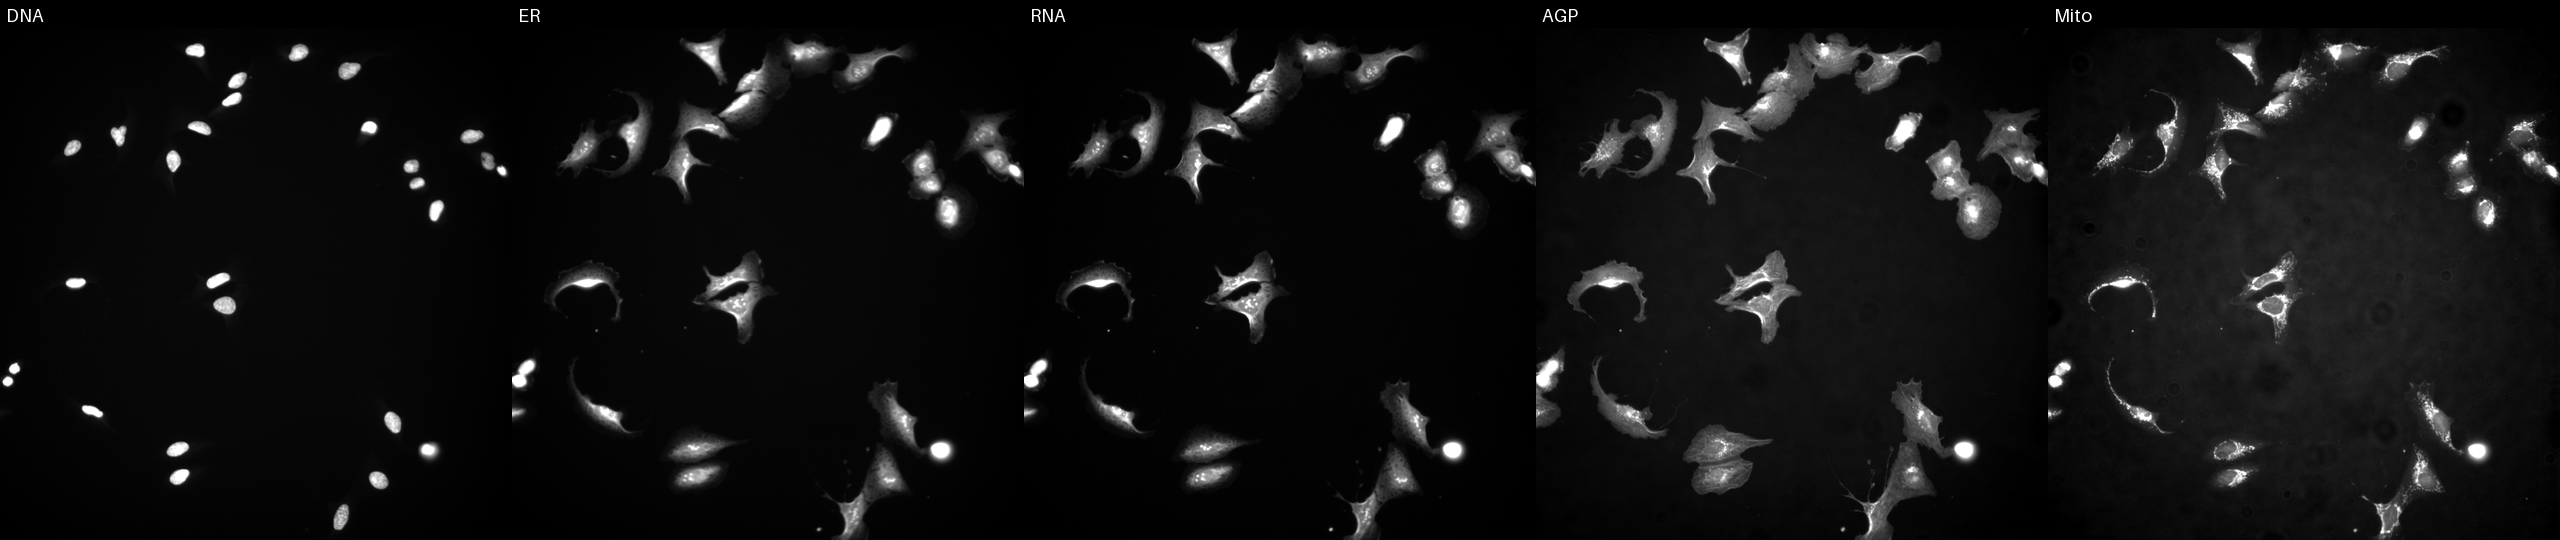
Five-channel Cell Painting image of U2OS cells with TARDBP overexpressed (ORF). From left to right: DNA (nuclei); ER (endoplasmic reticulum); RNA (nucleoli and cytoplasmic RNA); AGP (actin cytoskeleton, Golgi, and plasma membrane); Mito (mitochondria).